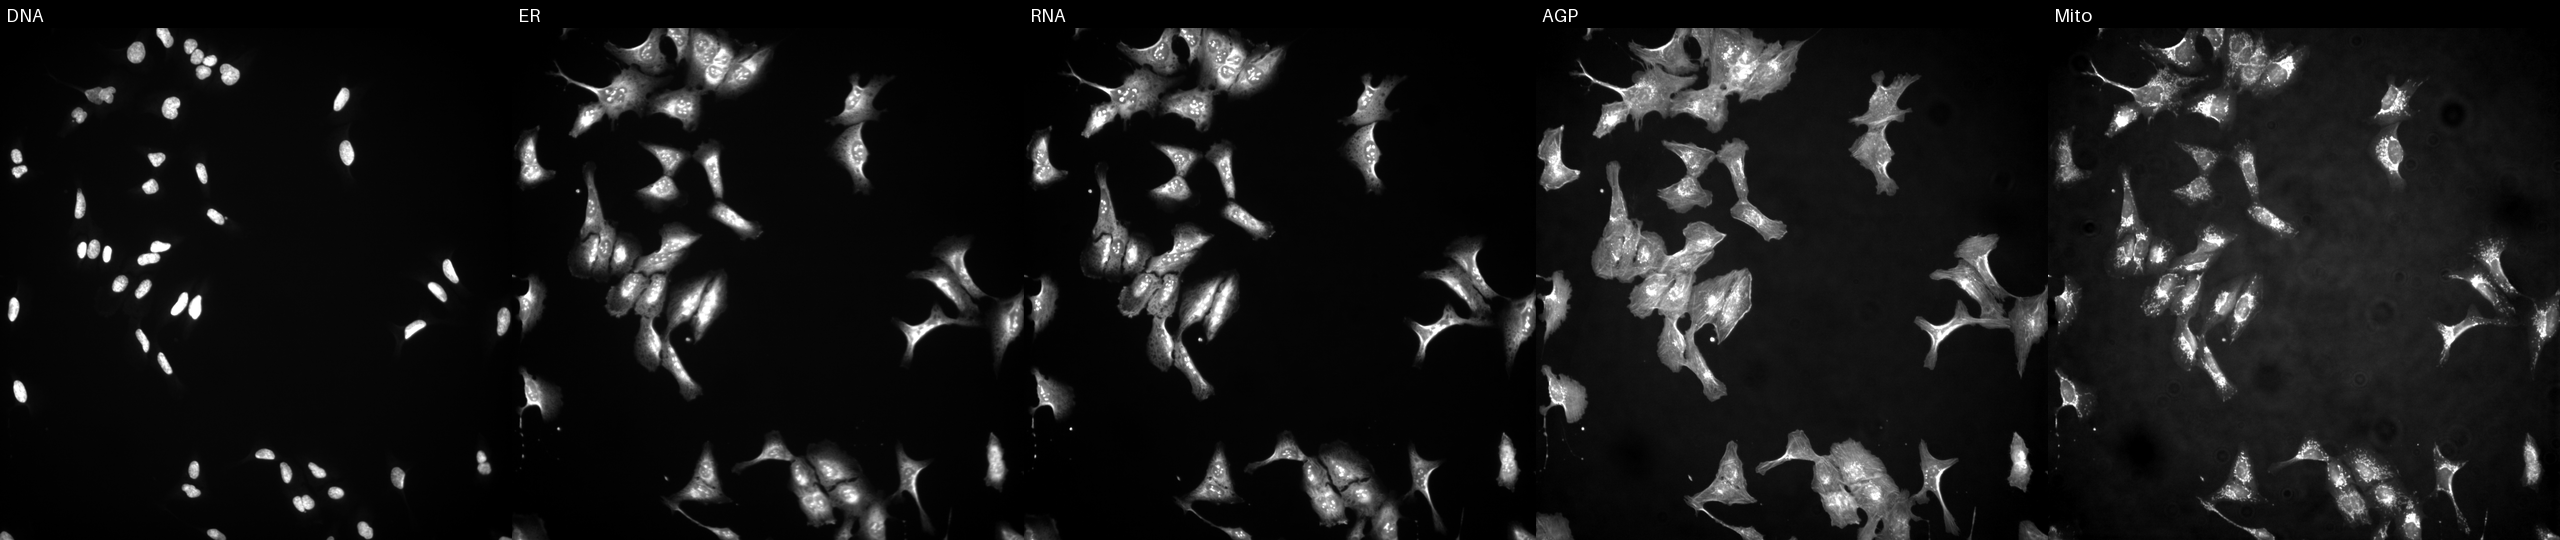
Channels (left→right): Hoechst 33342, concanavalin A, SYTO 14, phalloidin and WGA, MitoTracker. U2OS osteosarcoma cells transduced with an ORF construct for USO1. Cell Painting assay, JUMP-CP dataset. Source 4, plate BR00124784, well M11.